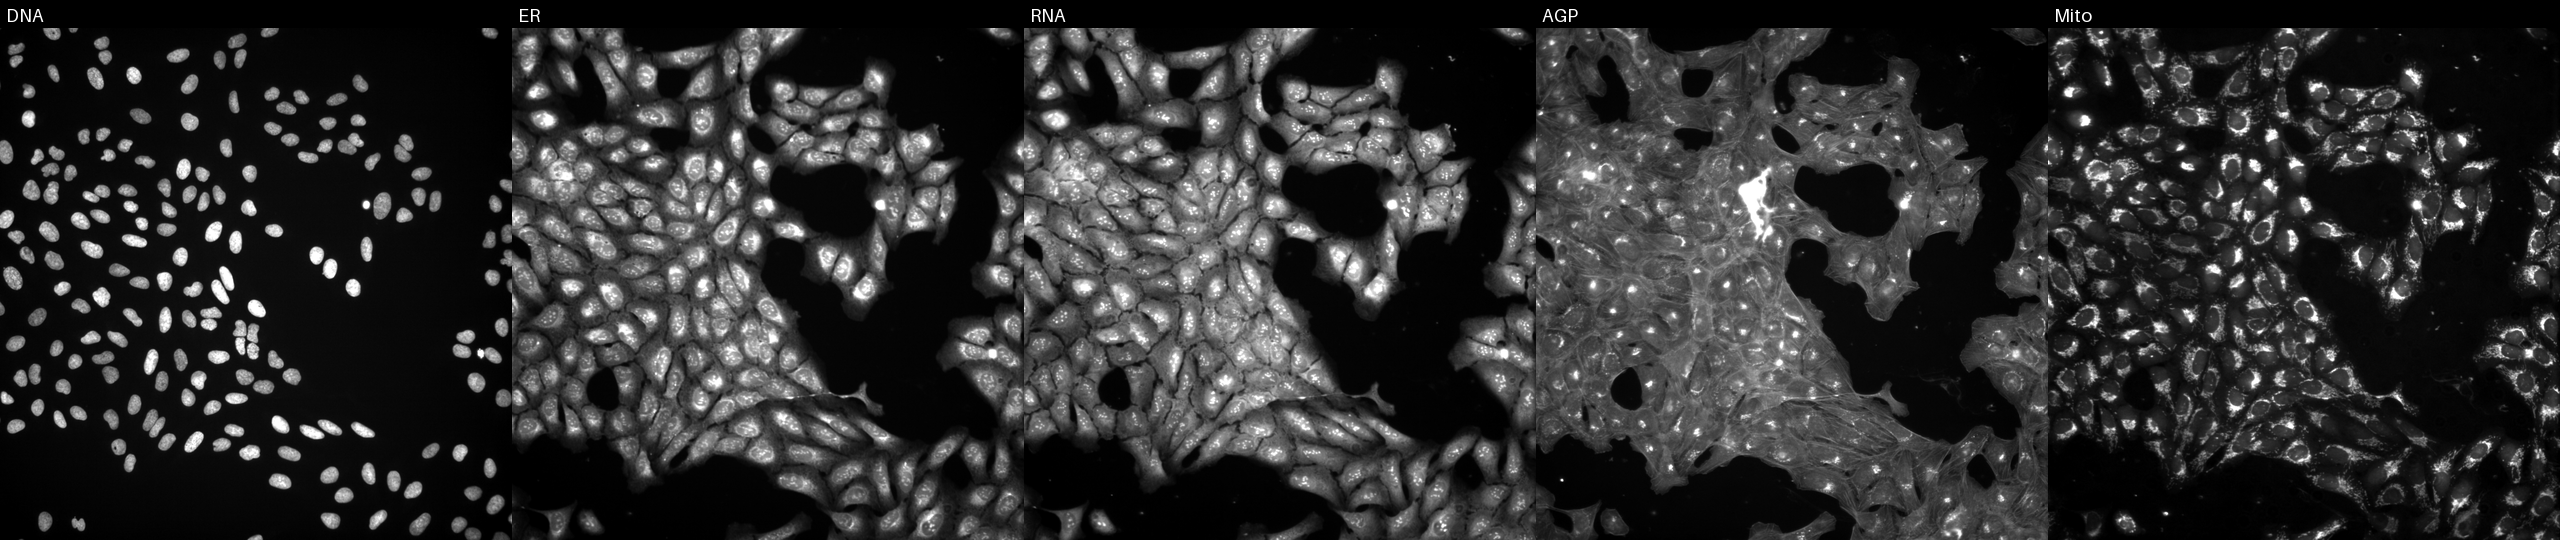
U2OS cells, Cell Painting assay, exposed to a small-molecule compound (InChIKey HCHXYHWGEIGZPZ-UHFFFAOYSA-N). The five panels, left to right, show DNA (nuclei); ER (endoplasmic reticulum); RNA (nucleoli and cytoplasmic RNA); AGP (actin cytoskeleton, Golgi, and plasma membrane); Mito (mitochondria). Each panel is percentile-stretched 16-bit fluorescence. Source 3, plate BR5867a3, well N11.